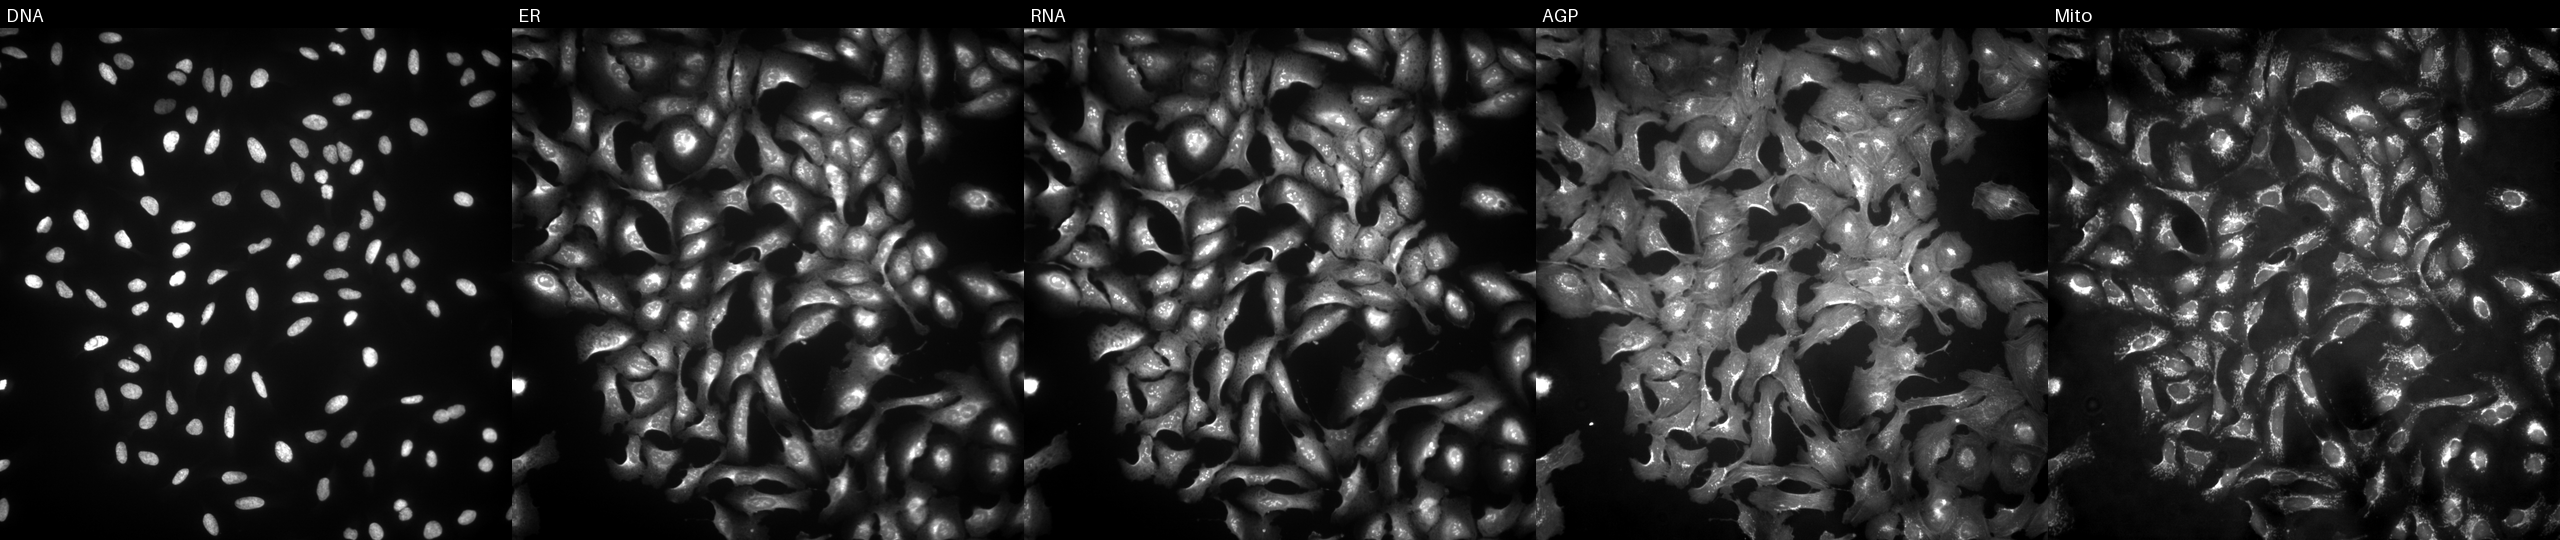
JUMP Cell Painting — ORF plate. U2OS cells overexpressing KLHDC2 via ORF transduction (JUMP id JCP2022_902630). Panels show, left to right, Hoechst 33342, concanavalin A, SYTO 14, phalloidin and WGA, MitoTracker. Source 4, plate BR00123506, well M18.